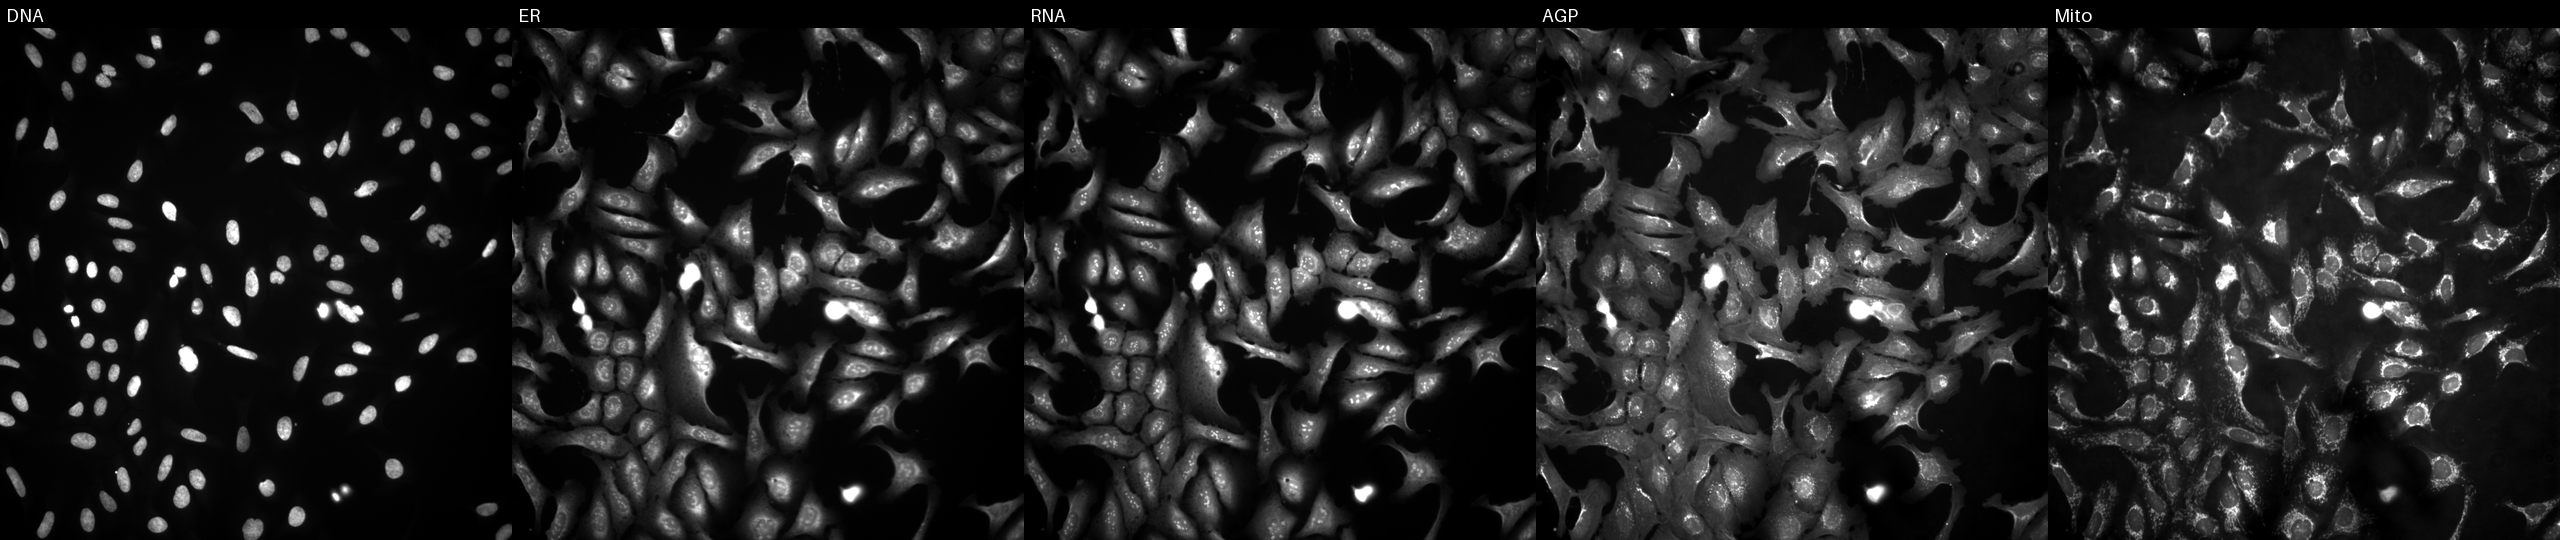
From left to right: DNA (nuclei); ER (endoplasmic reticulum); RNA (nucleoli and cytoplasmic RNA); AGP (actin cytoskeleton, Golgi, and plasma membrane); Mito (mitochondria). U2OS osteosarcoma cells overexpressing LOC102724159 via ORF transduction. Cell Painting assay, JUMP-CP dataset. Source 4, plate BR00121543, well A01.